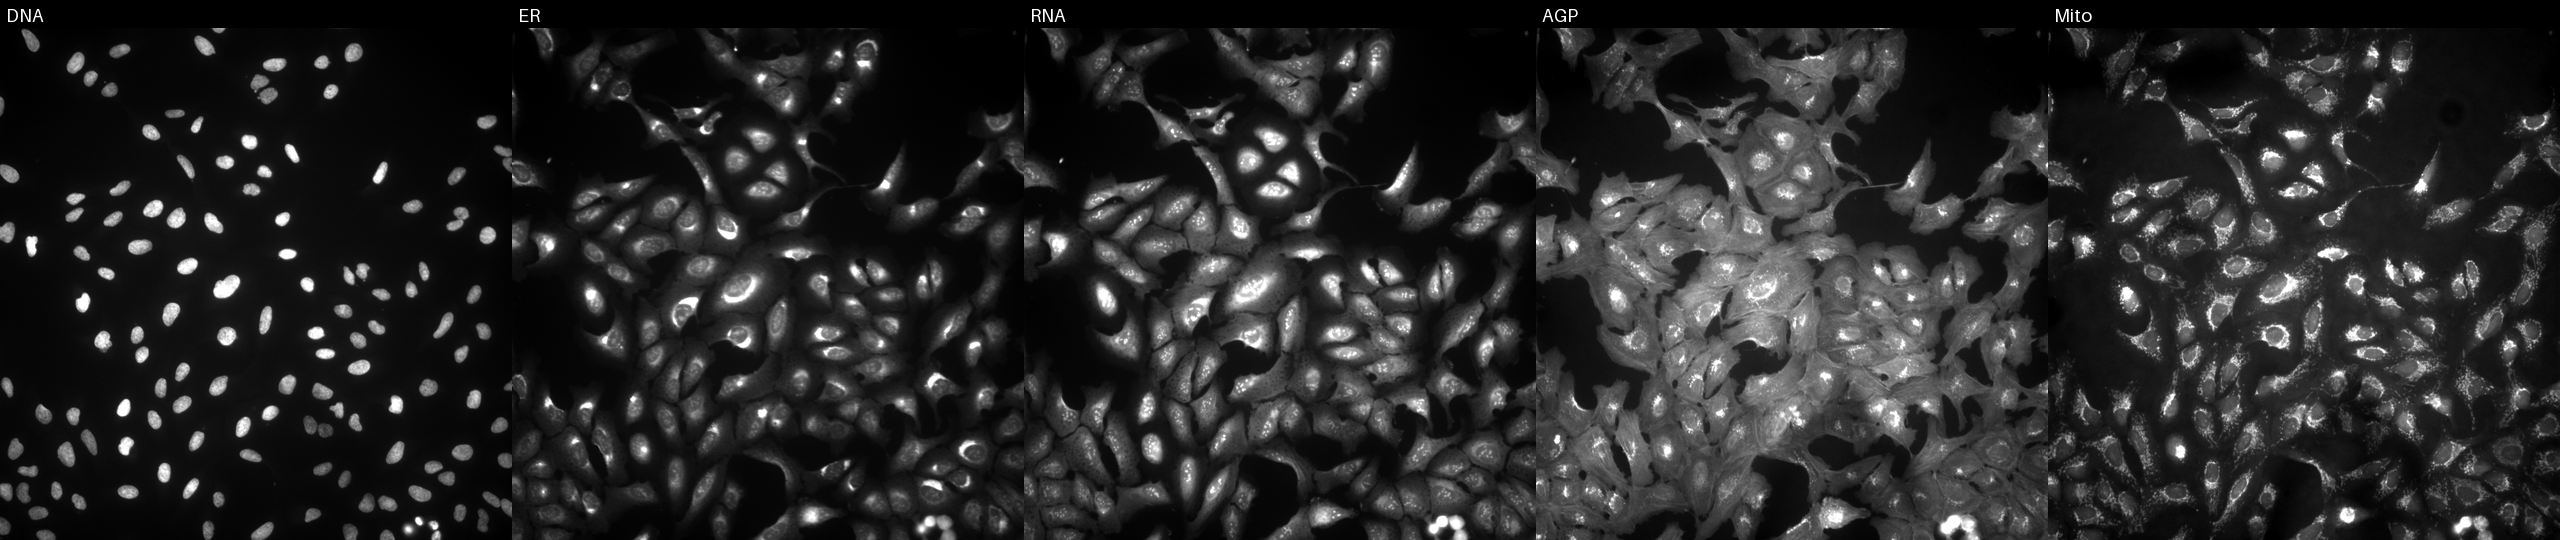
U2OS cells, Cell Painting assay, transduced with an ORF construct for OLFML3 (JUMP id JCP2022_903531). Panels show, left to right, DNA (nuclei); ER (endoplasmic reticulum); RNA (nucleoli and cytoplasmic RNA); AGP (actin cytoskeleton, Golgi, and plasma membrane); Mito (mitochondria). Each panel is percentile-stretched 16-bit fluorescence. Source 4, plate BR00123506, well E24.